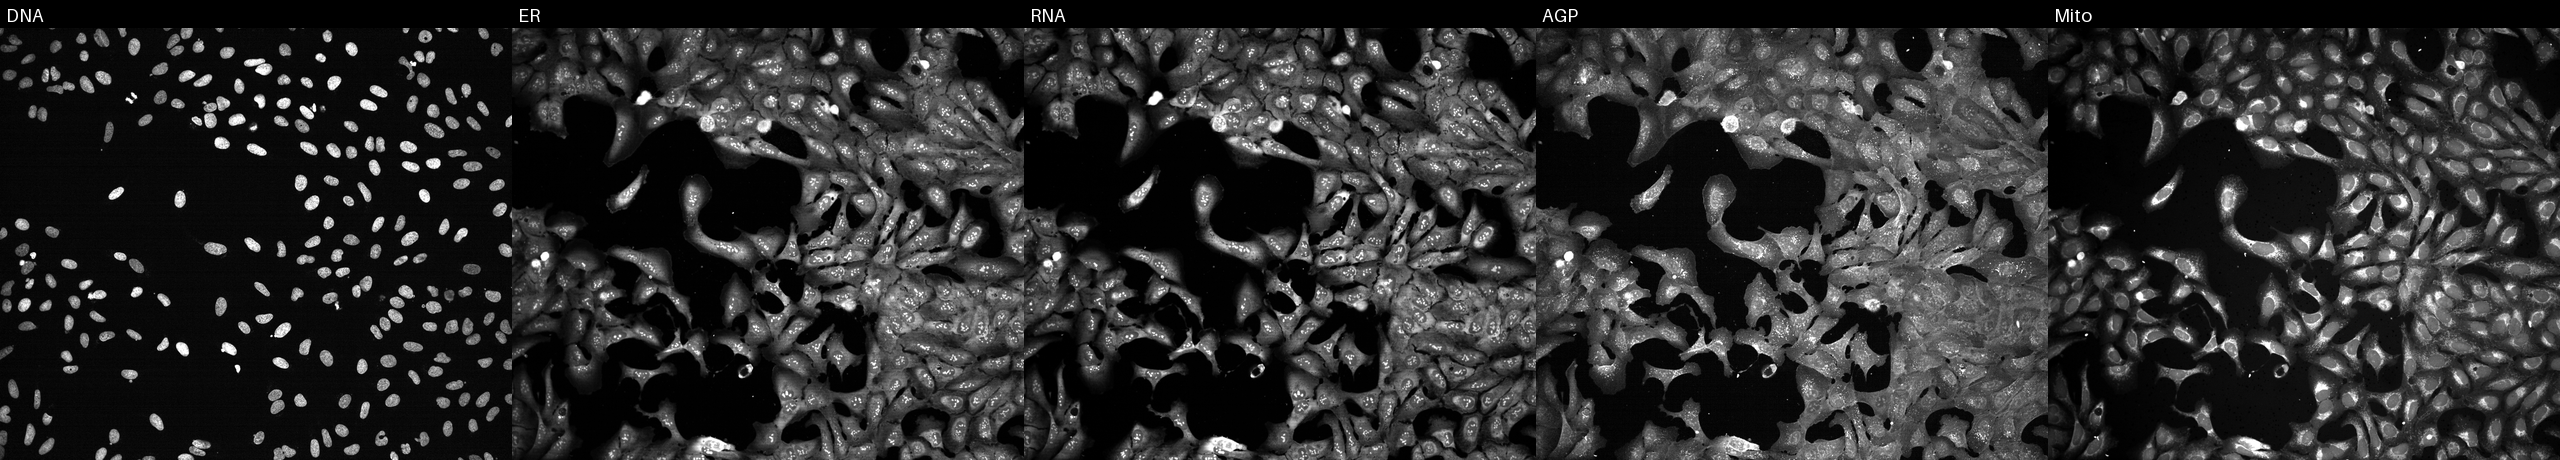
JUMP Cell Painting — CRISPR plate. U2OS cells CRISPR-edited to disrupt DDX43. The five panels, left to right, show Hoechst 33342, concanavalin A, SYTO 14, phalloidin and WGA, MitoTracker.